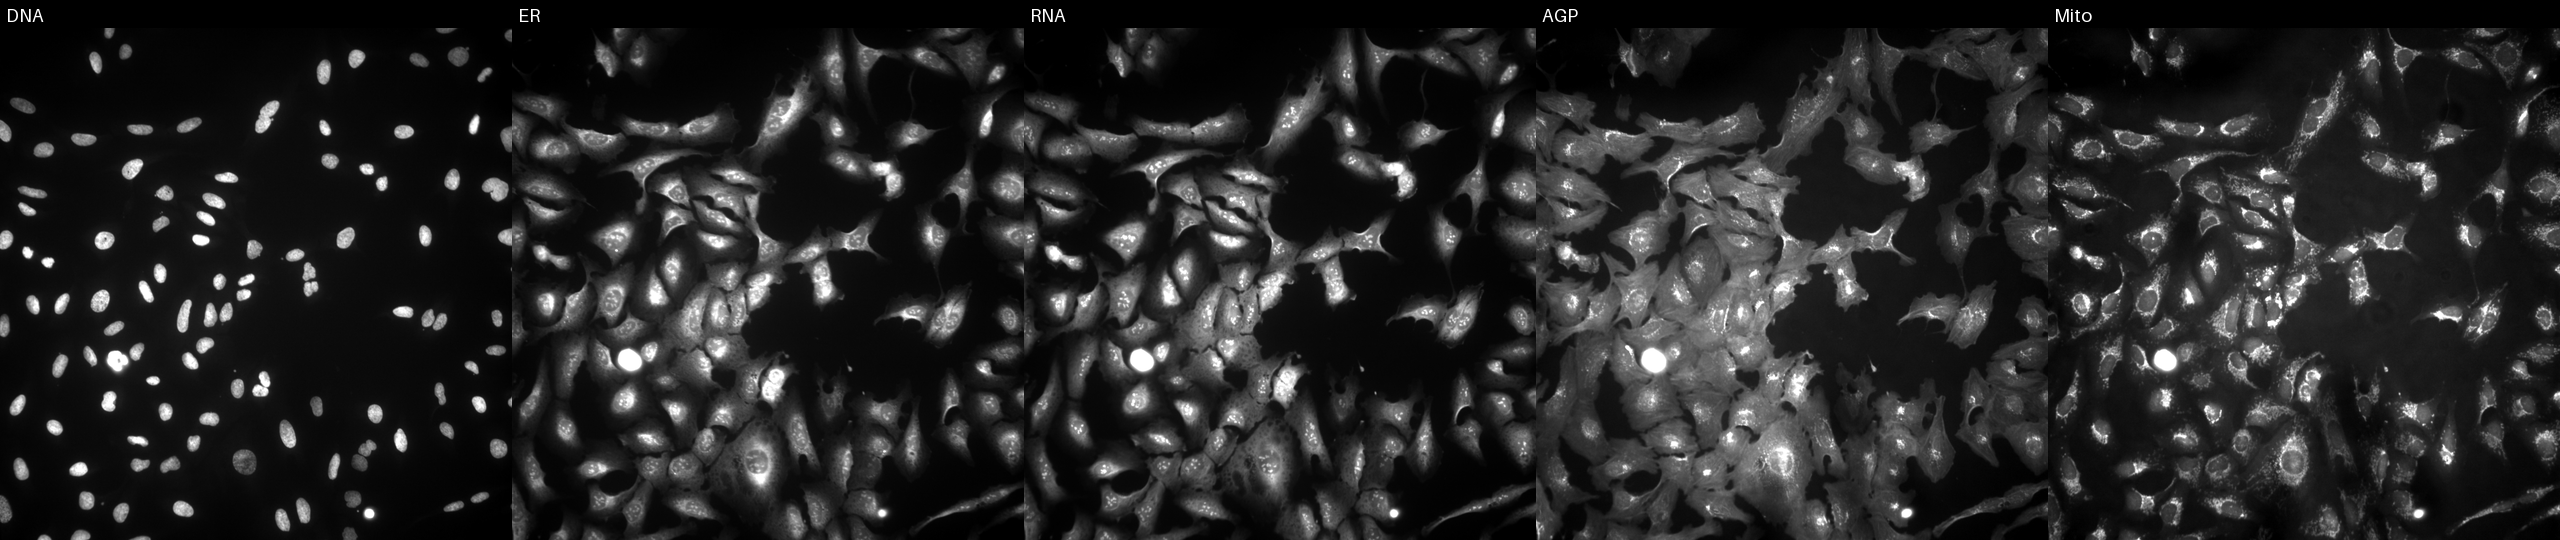
Channels (left→right): DNA, ER, RNA, AGP, and Mito. U2OS osteosarcoma cells overexpressing SERPINA1 via ORF transduction. Cell Painting assay, JUMP-CP dataset.